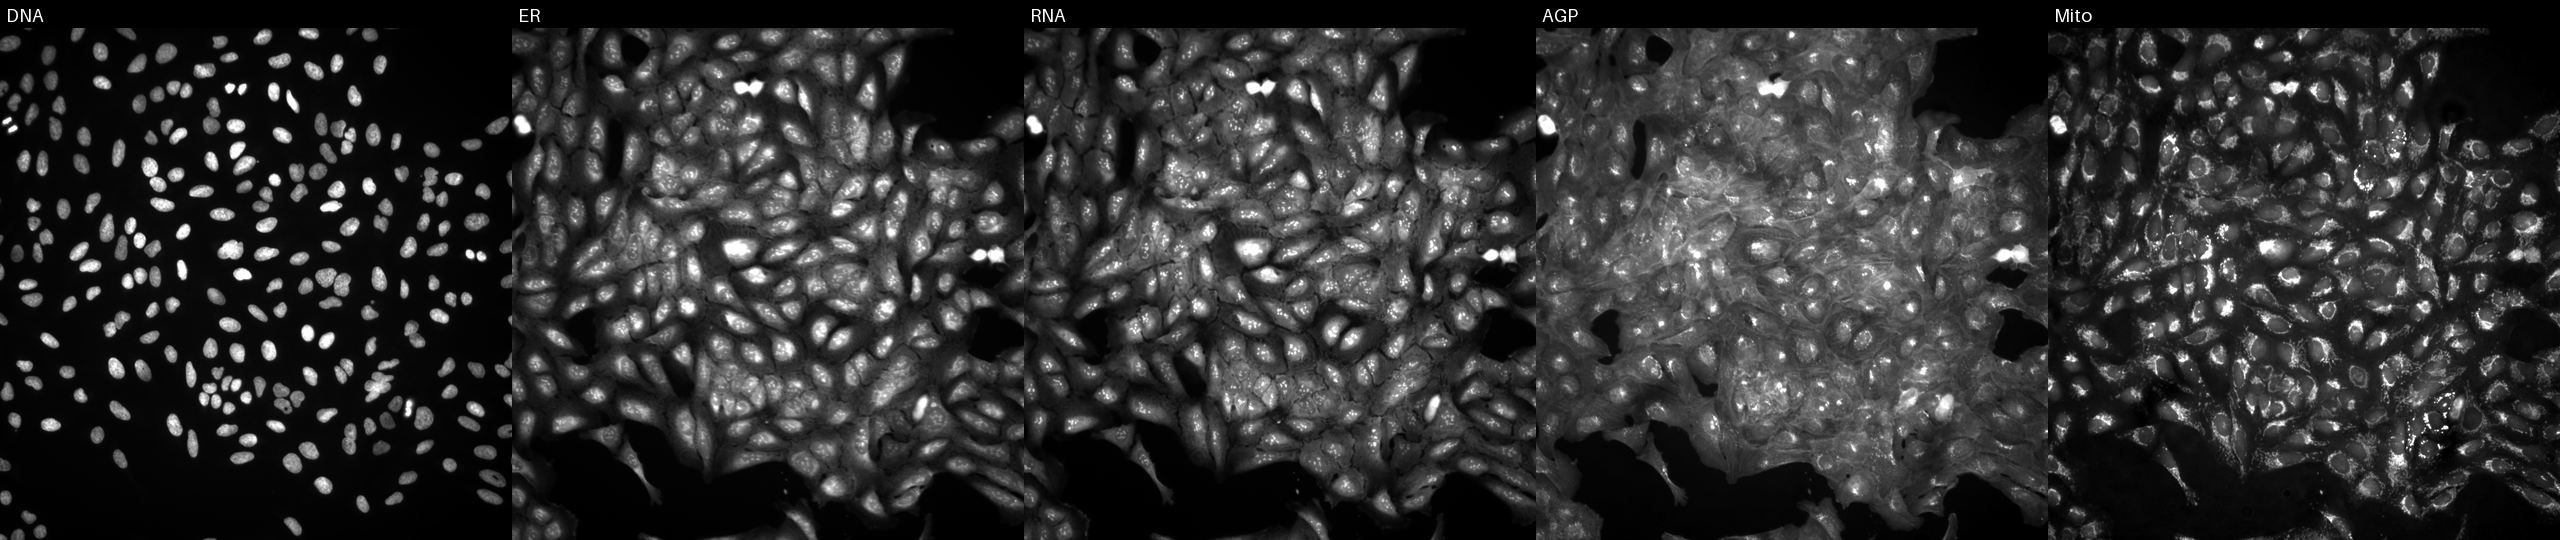
High-content fluorescence microscopy (Cell Painting). Cell line: U2OS. Perturbation: untreated (empty-well control) (JUMP id JCP2022_999999). From left to right: DNA (nuclei); ER (endoplasmic reticulum); RNA (nucleoli and cytoplasmic RNA); AGP (actin cytoskeleton, Golgi, and plasma membrane); Mito (mitochondria).